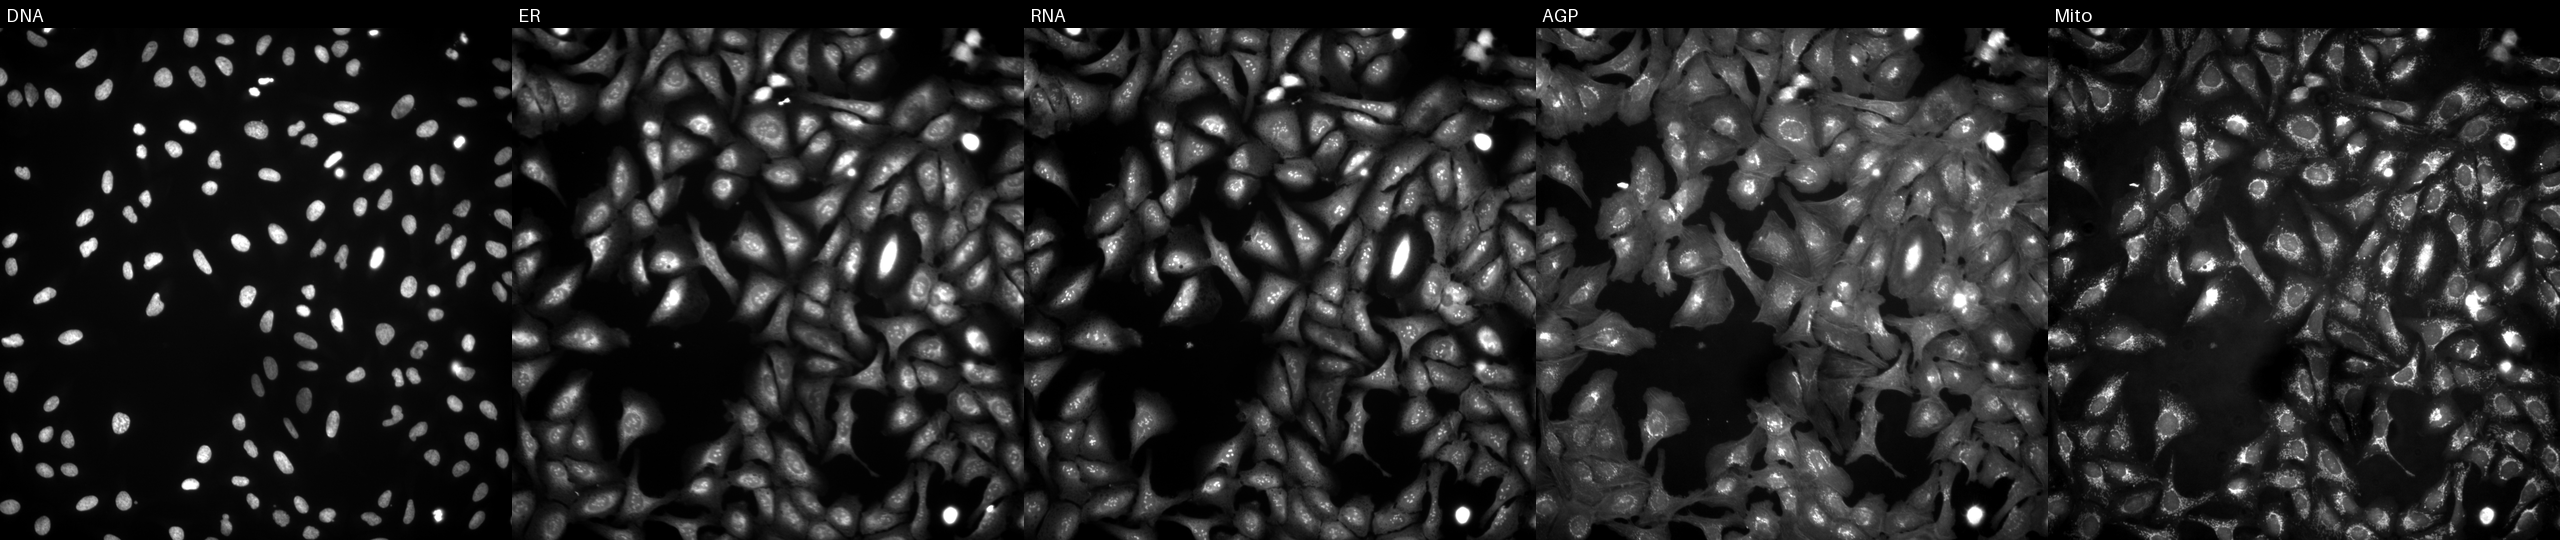
High-content fluorescence microscopy (Cell Painting). Cell line: U2OS. Perturbation: with SCGB1D1 overexpressed (ORF). From left to right: Hoechst 33342, concanavalin A, SYTO 14, phalloidin and WGA, MitoTracker. Source 4, plate BR00124790, well G11.